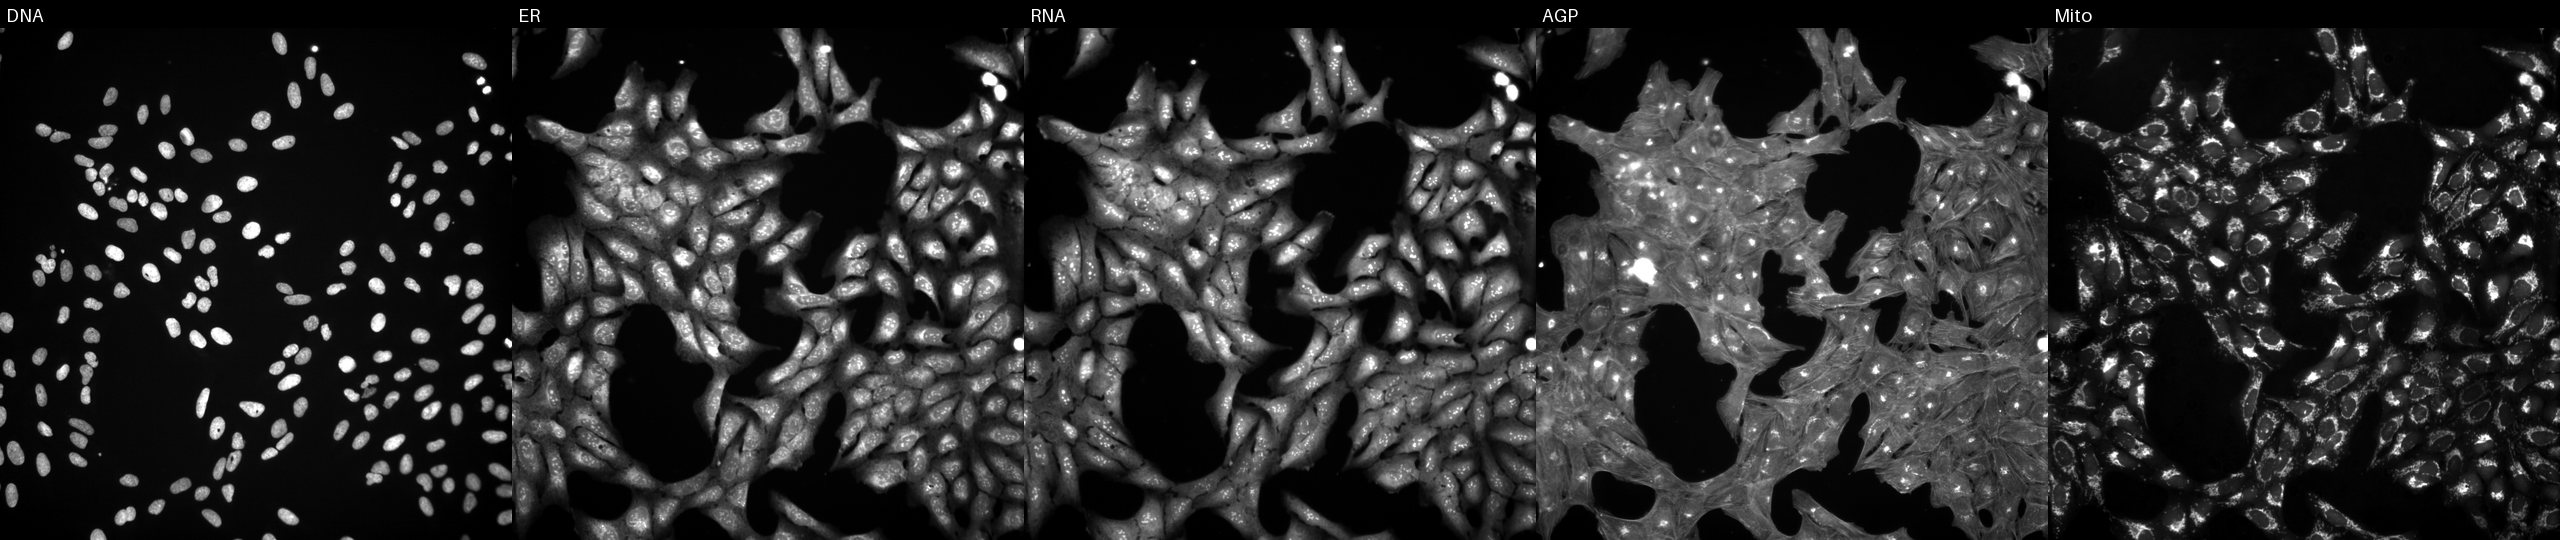
From left to right: DNA, ER, RNA, AGP, and Mito. U2OS osteosarcoma cells treated with dexamethasone (positive-control compound) (JUMP id JCP2022_025848). Cell Painting assay, JUMP-CP dataset.